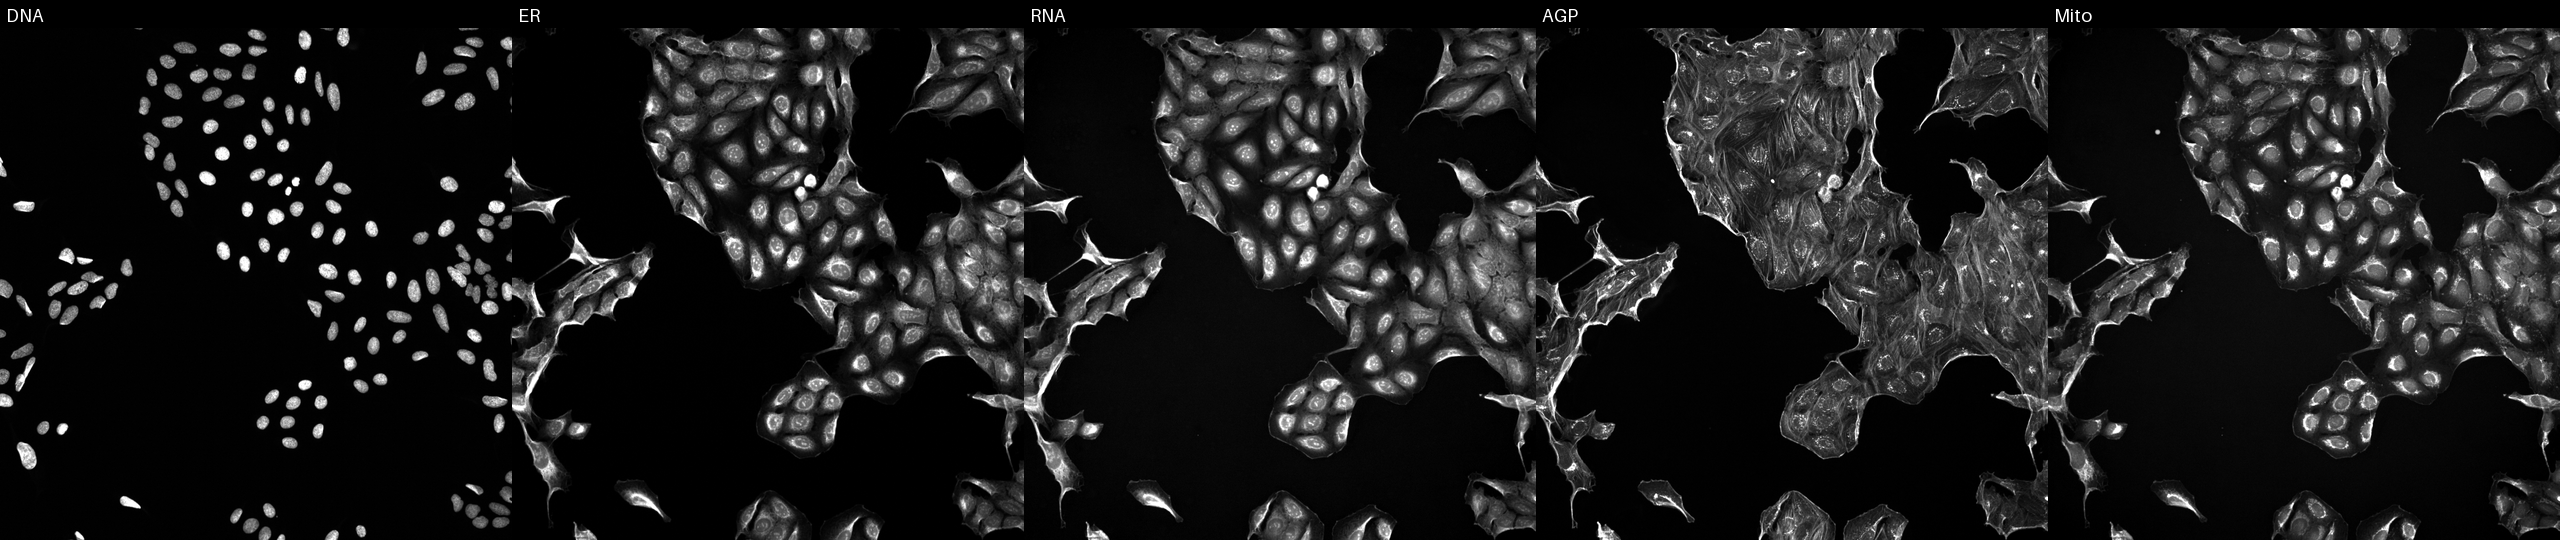
Five-channel Cell Painting image of U2OS cells exposed to a small-molecule compound (InChIKey IIQUYGWWHIHOCF-UHFFFAOYSA-N) [SMILES: O=C(NCCO)c1cccc(-c2cc(=Nc3ccc(OC(F)(F)F)cc3)[nH]cn2)c1]. Panels show, left to right, DNA, ER, RNA, AGP, and Mito. Source 5, plate ACPJUM032, well J01.